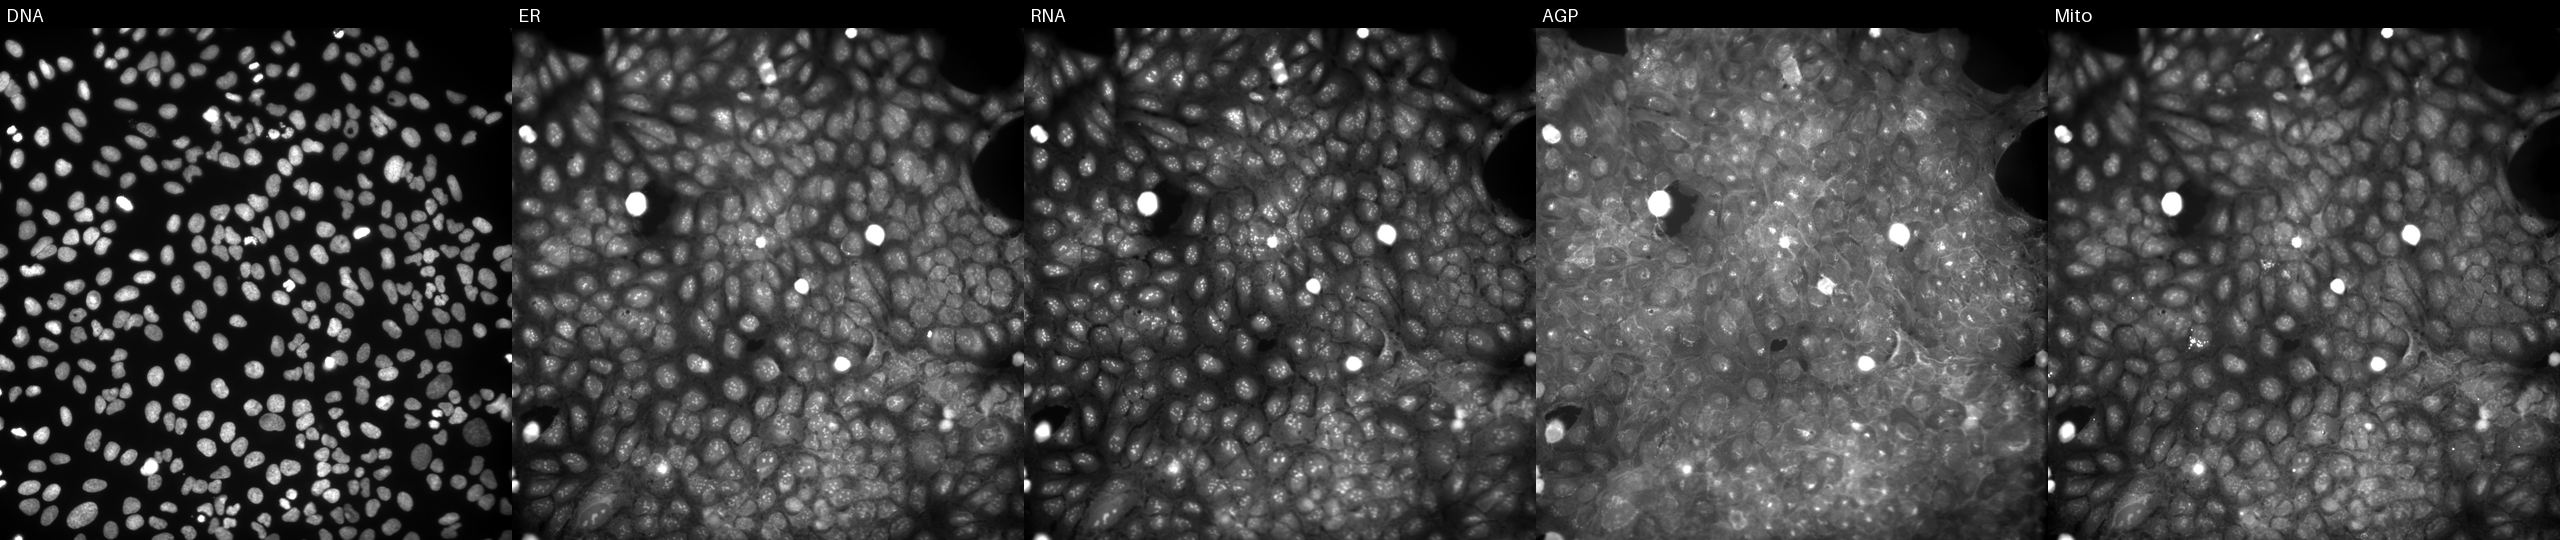
JUMP Cell Painting — COMPOUND plate. U2OS cells exposed to a small-molecule compound (InChIKey XNRCEIBOXIEVLI-UHFFFAOYSA-N) (JUMP id JCP2022_104816). The five panels, left to right, show Hoechst 33342, concanavalin A, SYTO 14, phalloidin and WGA, MitoTracker.